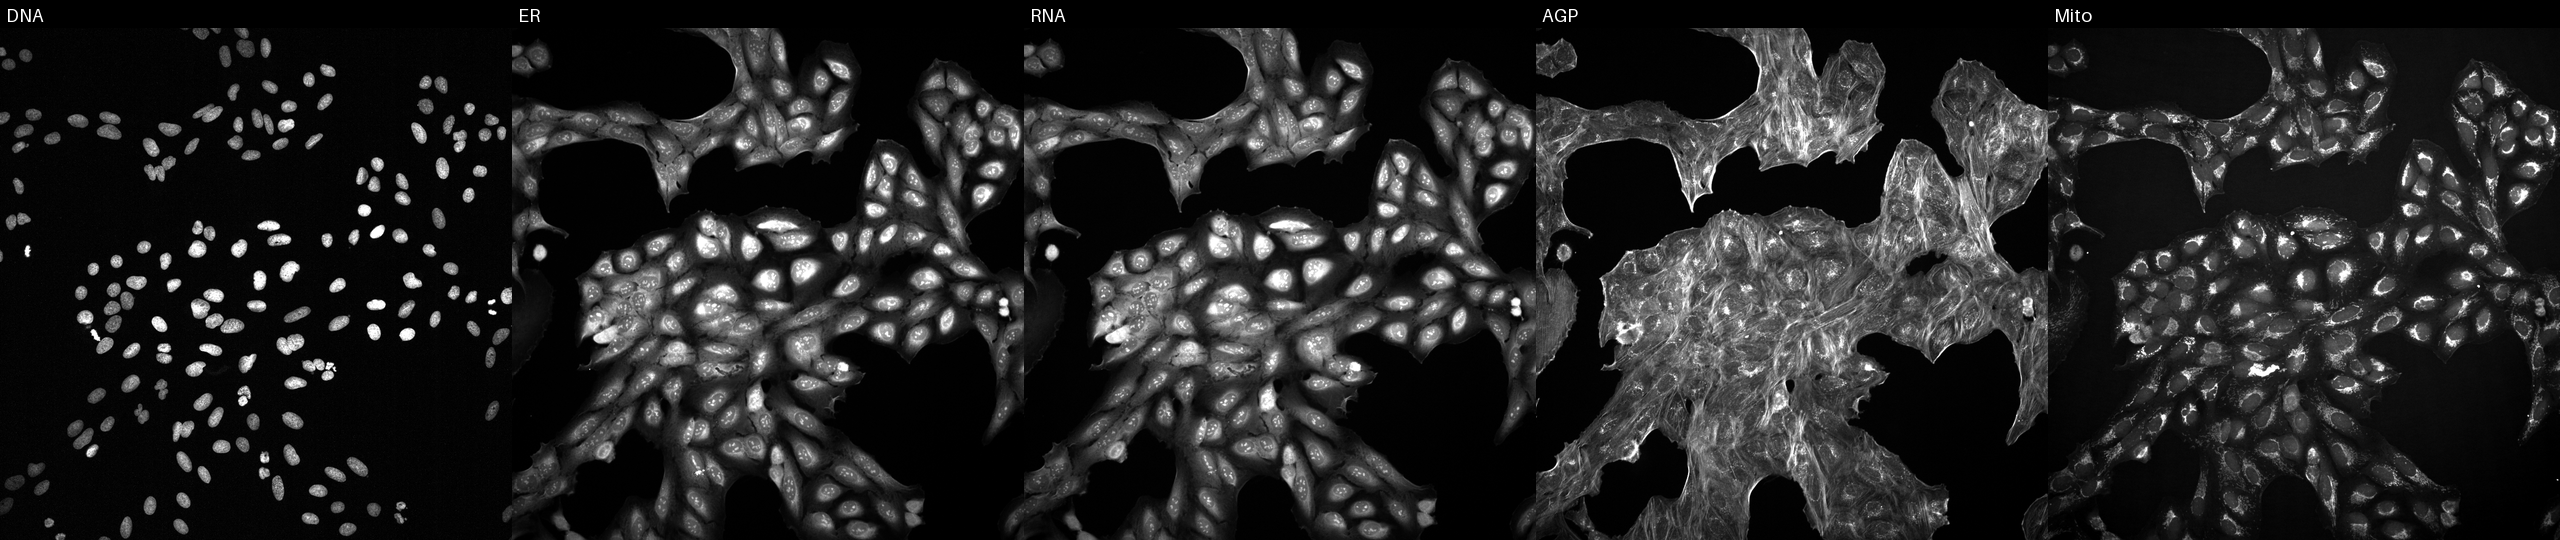
Five-channel Cell Painting image of U2OS cells with an unidentified perturbation (not annotated in JUMP metadata). Channels (left→right): Hoechst 33342, concanavalin A, SYTO 14, phalloidin and WGA, MitoTracker.